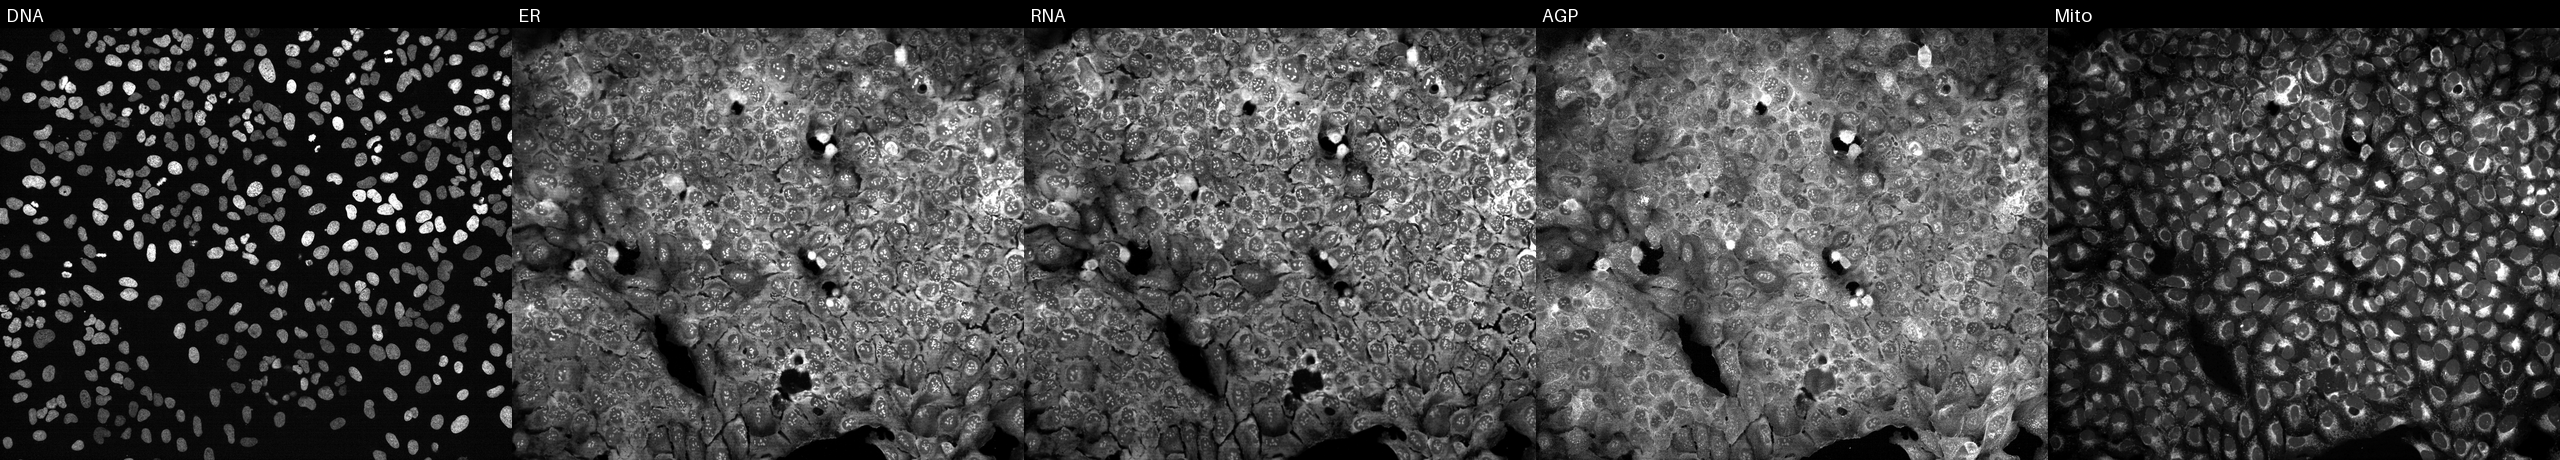
JUMP Cell Painting — CRISPR plate. U2OS cells following CRISPR knockout of SLC22A7 (JUMP id JCP2022_806428). Channels (left→right): Hoechst 33342, concanavalin A, SYTO 14, phalloidin and WGA, MitoTracker.